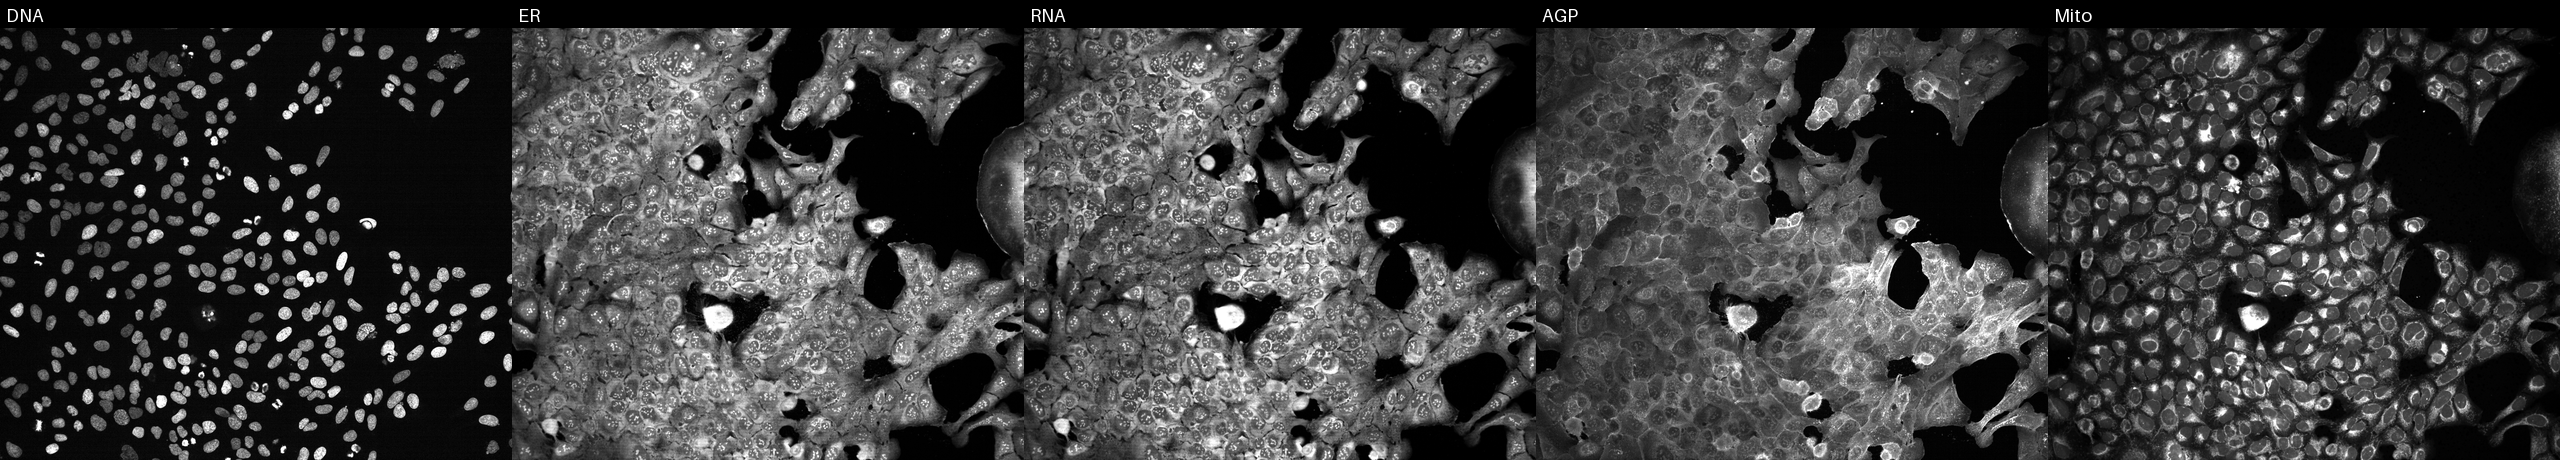
This image strip shows the five Cell Painting channels for a single field of U2OS cells following CRISPR knockout of CELA2A (JUMP id JCP2022_801241). Channels (left→right): DNA (nuclei); ER (endoplasmic reticulum); RNA (nucleoli and cytoplasmic RNA); AGP (actin cytoskeleton, Golgi, and plasma membrane); Mito (mitochondria).